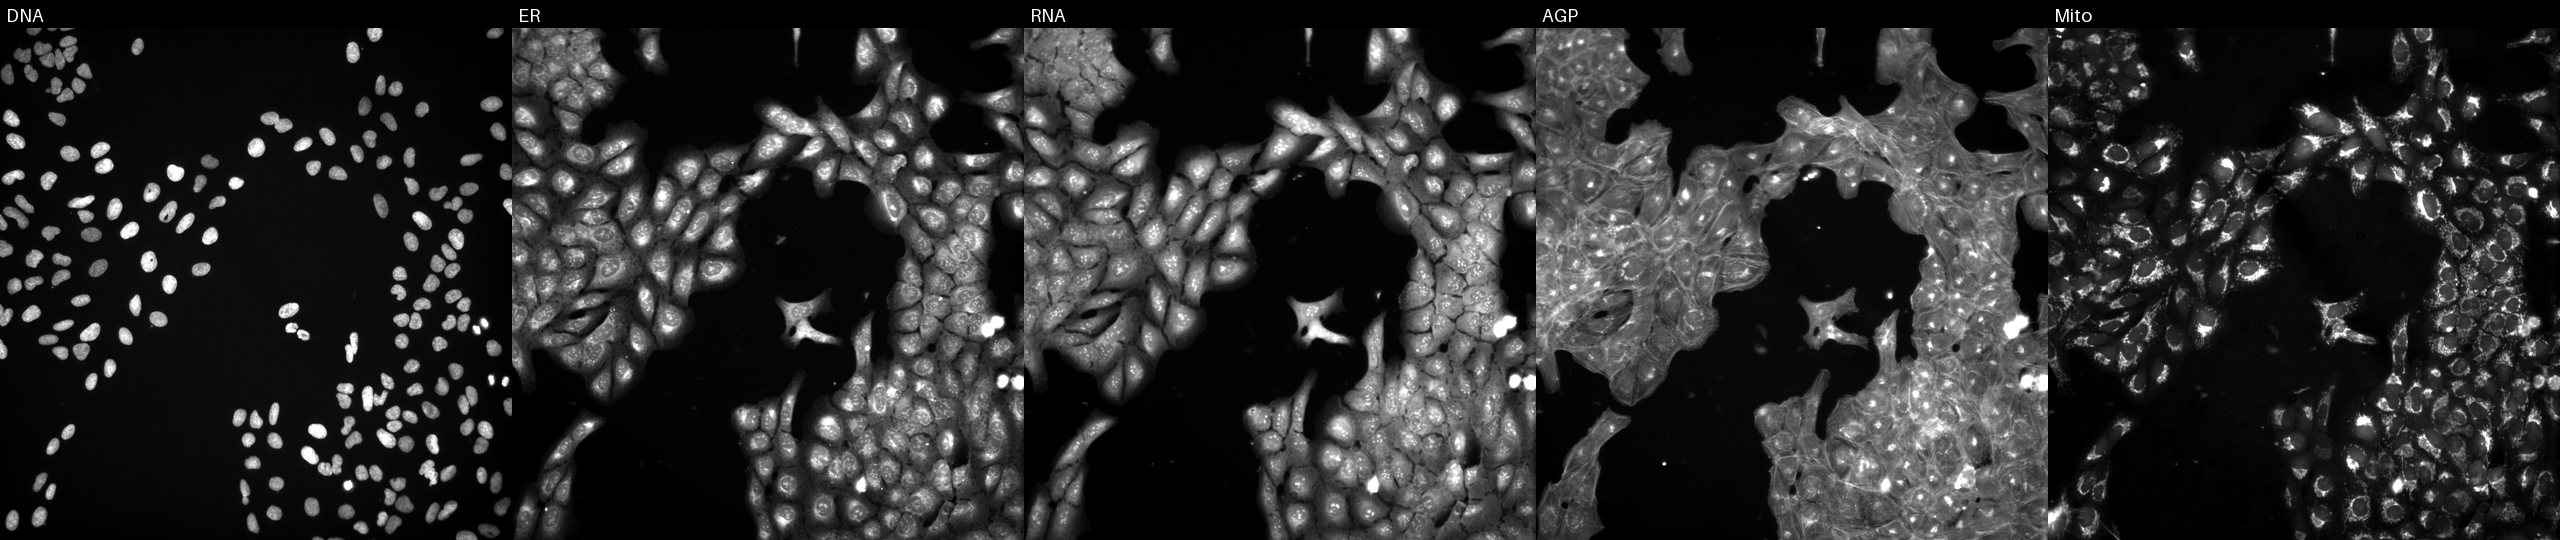
JUMP Cell Painting — TARGET2 plate. U2OS cells exposed to DMSO alone as a negative control (JUMP id JCP2022_033924). Channels (left→right): Hoechst 33342, concanavalin A, SYTO 14, phalloidin and WGA, MitoTracker.